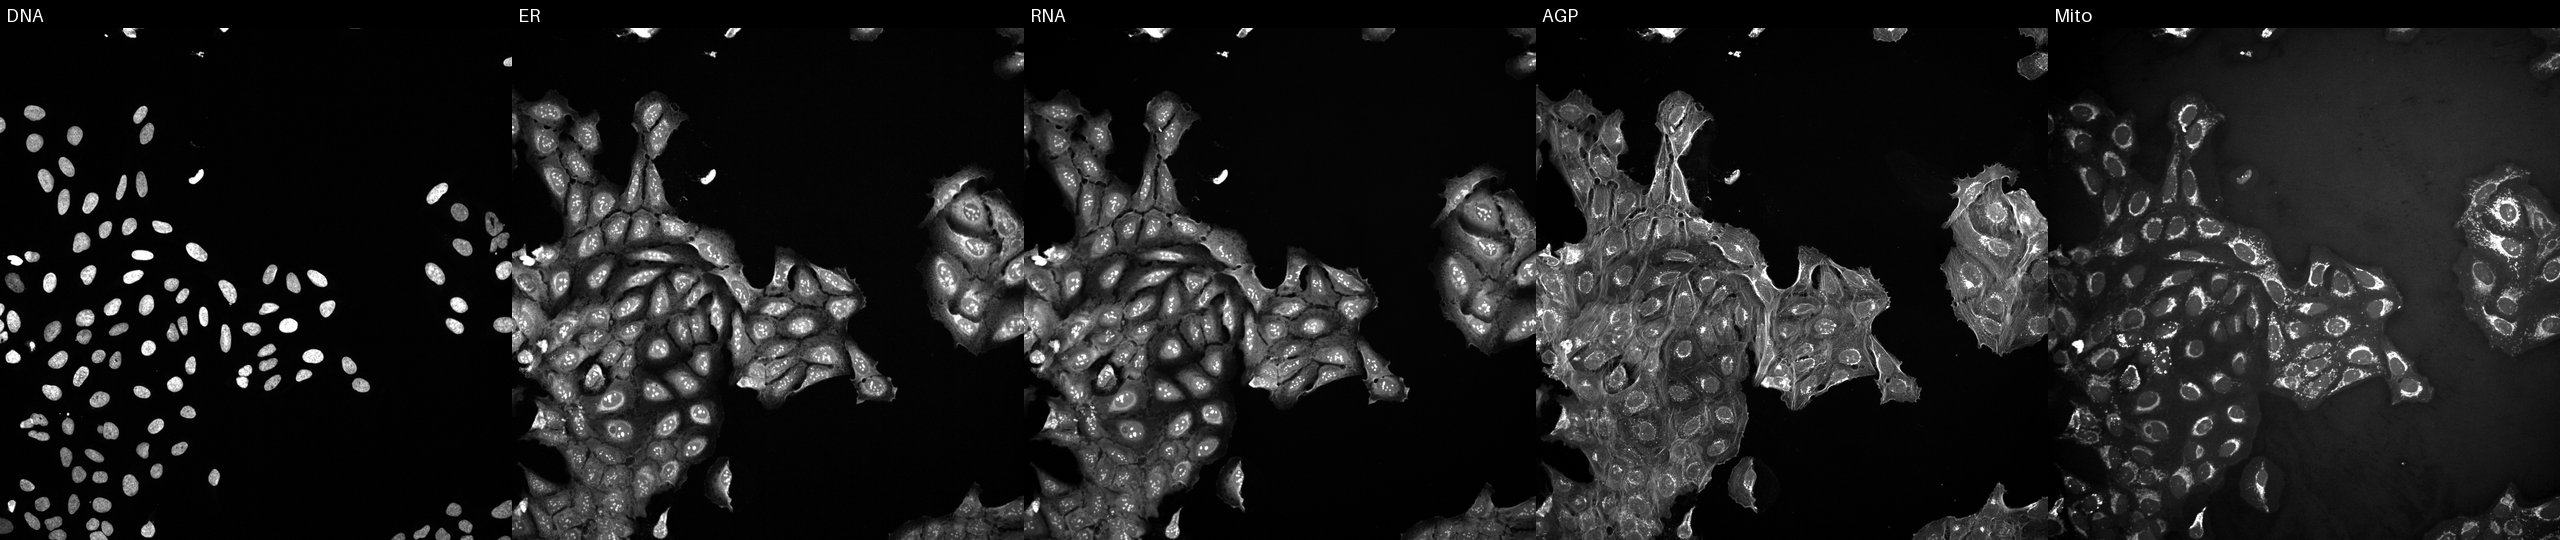
From left to right: Hoechst 33342, concanavalin A, SYTO 14, phalloidin and WGA, MitoTracker. U2OS osteosarcoma cells perturbed with a small-molecule compound [SMILES: Cc1ccc(C)c(S(=O)(=O)N2CCN(C(O)c3ccc(O)[nH]3)CC2)c1] (JUMP id JCP2022_064406). Cell Painting assay, JUMP-CP dataset.